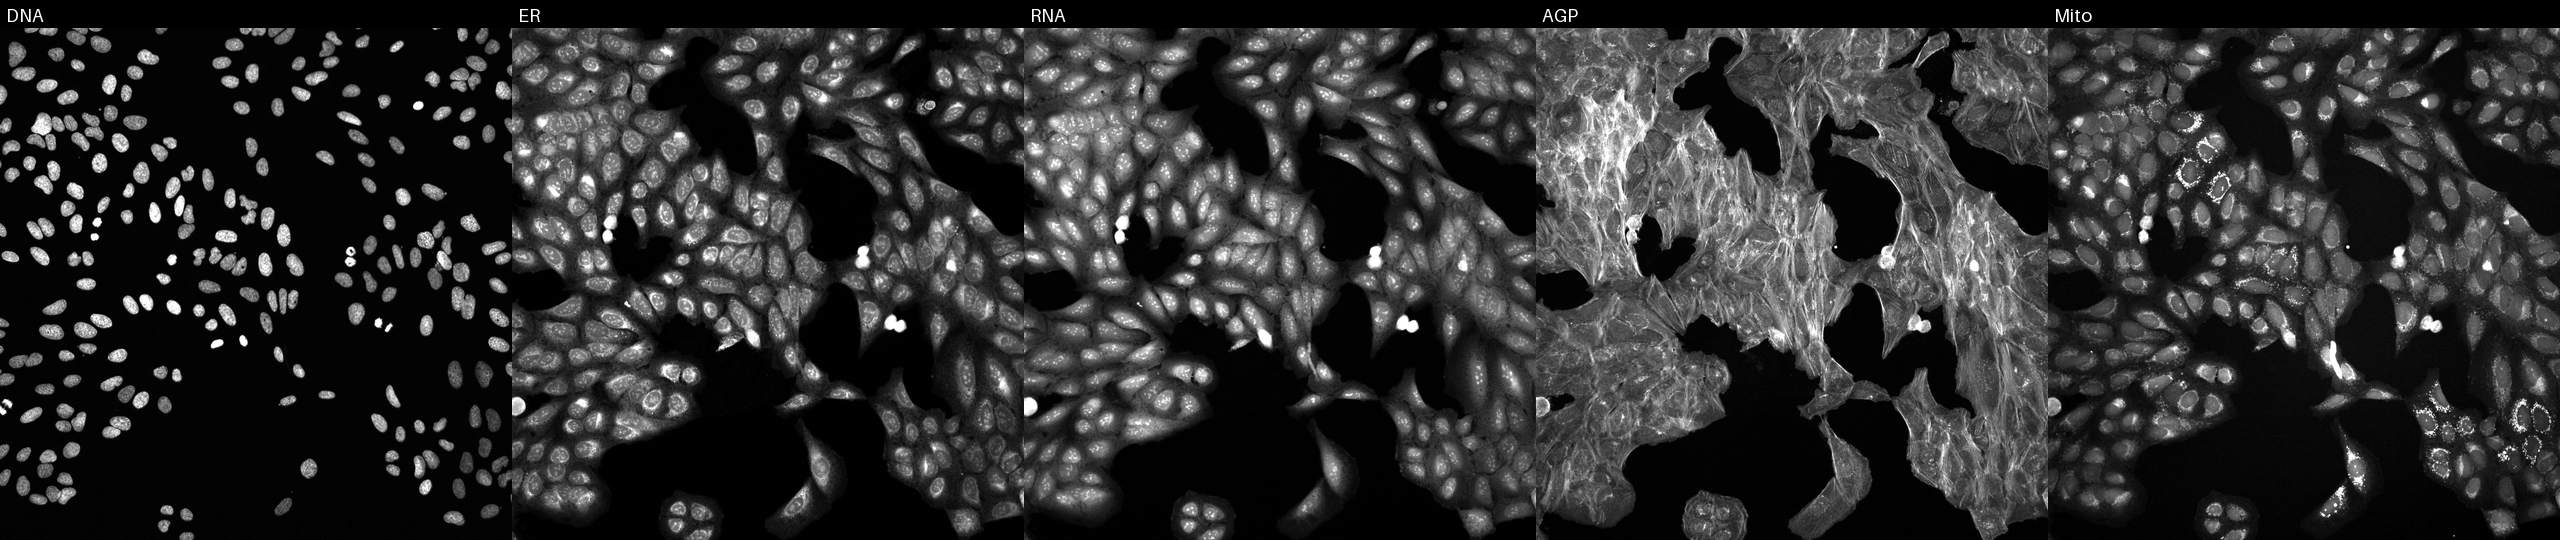
Channels (left→right): DNA (nuclei); ER (endoplasmic reticulum); RNA (nucleoli and cytoplasmic RNA); AGP (actin cytoskeleton, Golgi, and plasma membrane); Mito (mitochondria). U2OS osteosarcoma cells perturbed with a small-molecule compound (InChIKey LNFZRMDSZJCZTG-UHFFFAOYSA-N). Cell Painting assay, JUMP-CP dataset. Source 6, plate 110000293081, well P23.